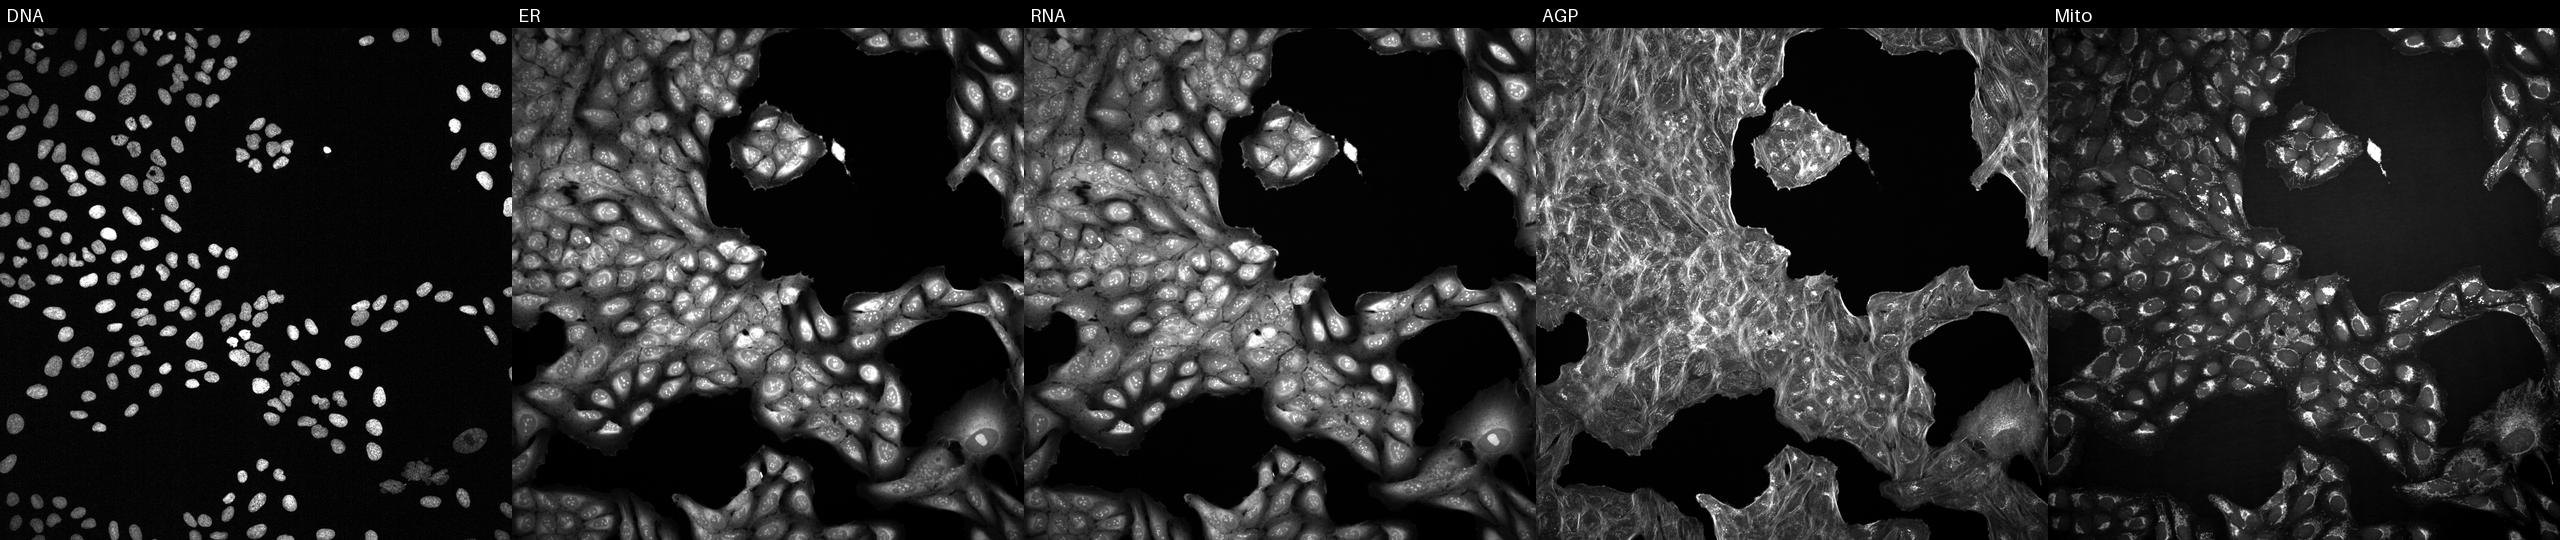
U2OS cells, Cell Painting assay, perturbed with a small-molecule compound (InChIKey OVVQWOGESHQZLQ-UHFFFAOYSA-N) (JUMP id JCP2022_066471). Panels show, left to right, Hoechst 33342, concanavalin A, SYTO 14, phalloidin and WGA, MitoTracker. Each panel is percentile-stretched 16-bit fluorescence. Source 2, plate 1053601763, well C06.